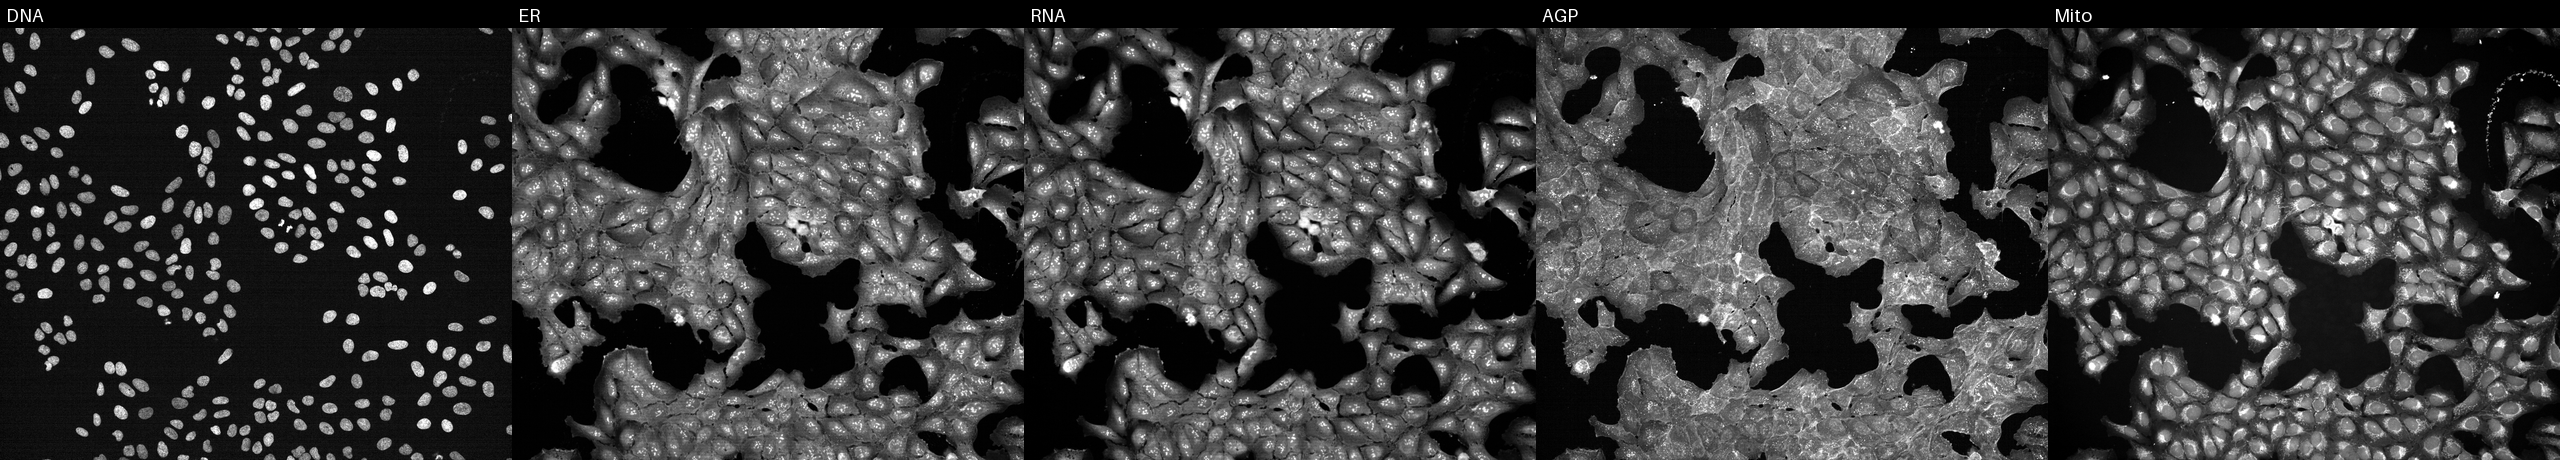
The five panels, left to right, show Hoechst 33342, concanavalin A, SYTO 14, phalloidin and WGA, MitoTracker. U2OS osteosarcoma cells treated with DMSO vehicle only (negative control). Cell Painting assay, JUMP-CP dataset. Source 7, plate CP2-SC1-25, well B13.